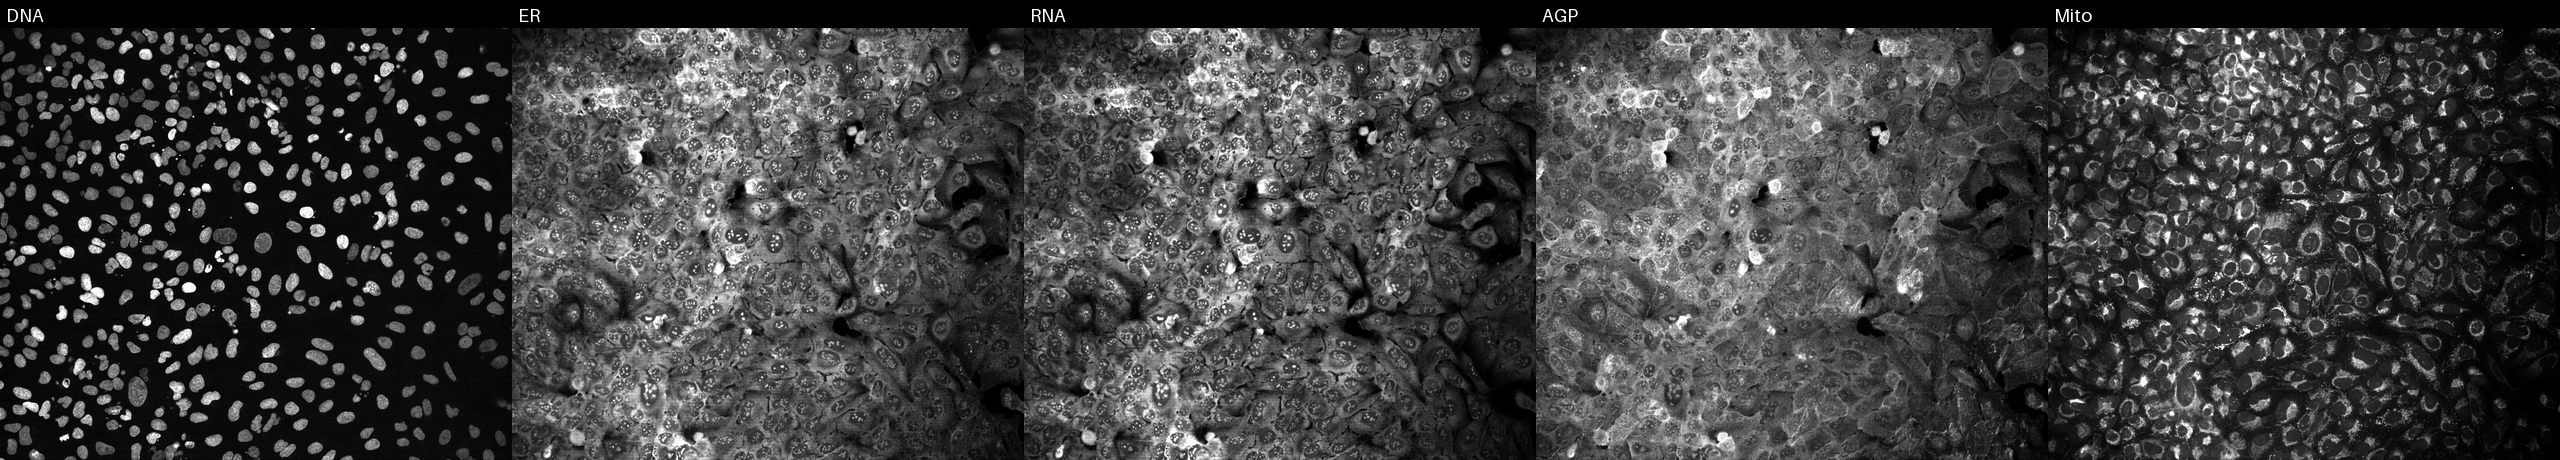
Five-channel Cell Painting image of U2OS cells CRISPR-edited to disrupt ATP1A2 (JUMP id JCP2022_800701). Panels show, left to right, Hoechst 33342, concanavalin A, SYTO 14, phalloidin and WGA, MitoTracker. Source 13, plate CP-CC9-R3-01, well P21.